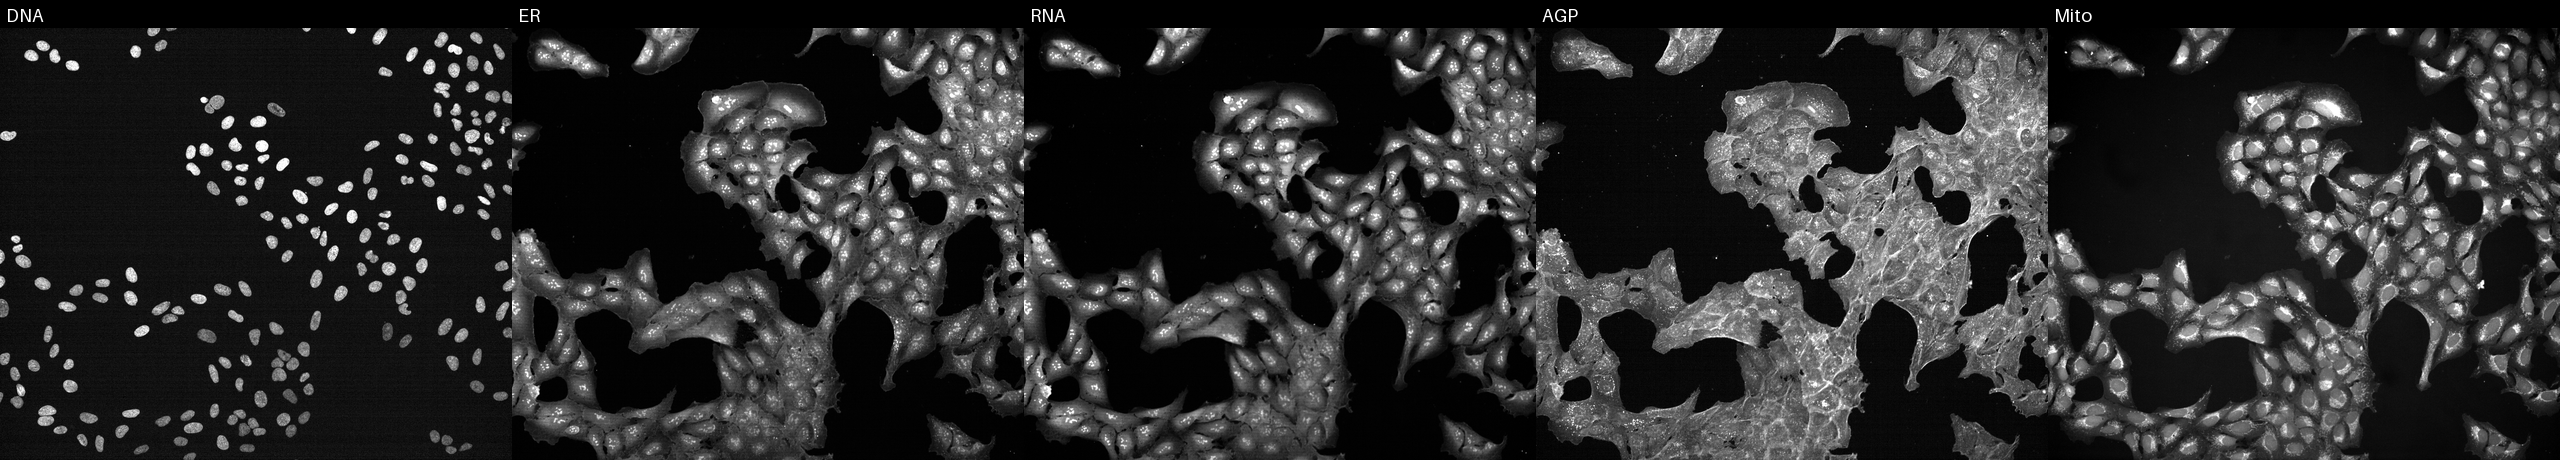
High-content fluorescence microscopy (Cell Painting). Cell line: U2OS. Perturbation: perturbed with a small-molecule compound (InChIKey ALBKMJDFBZVHAK-UHFFFAOYSA-N). The five panels, left to right, show DNA, ER, RNA, AGP, and Mito.